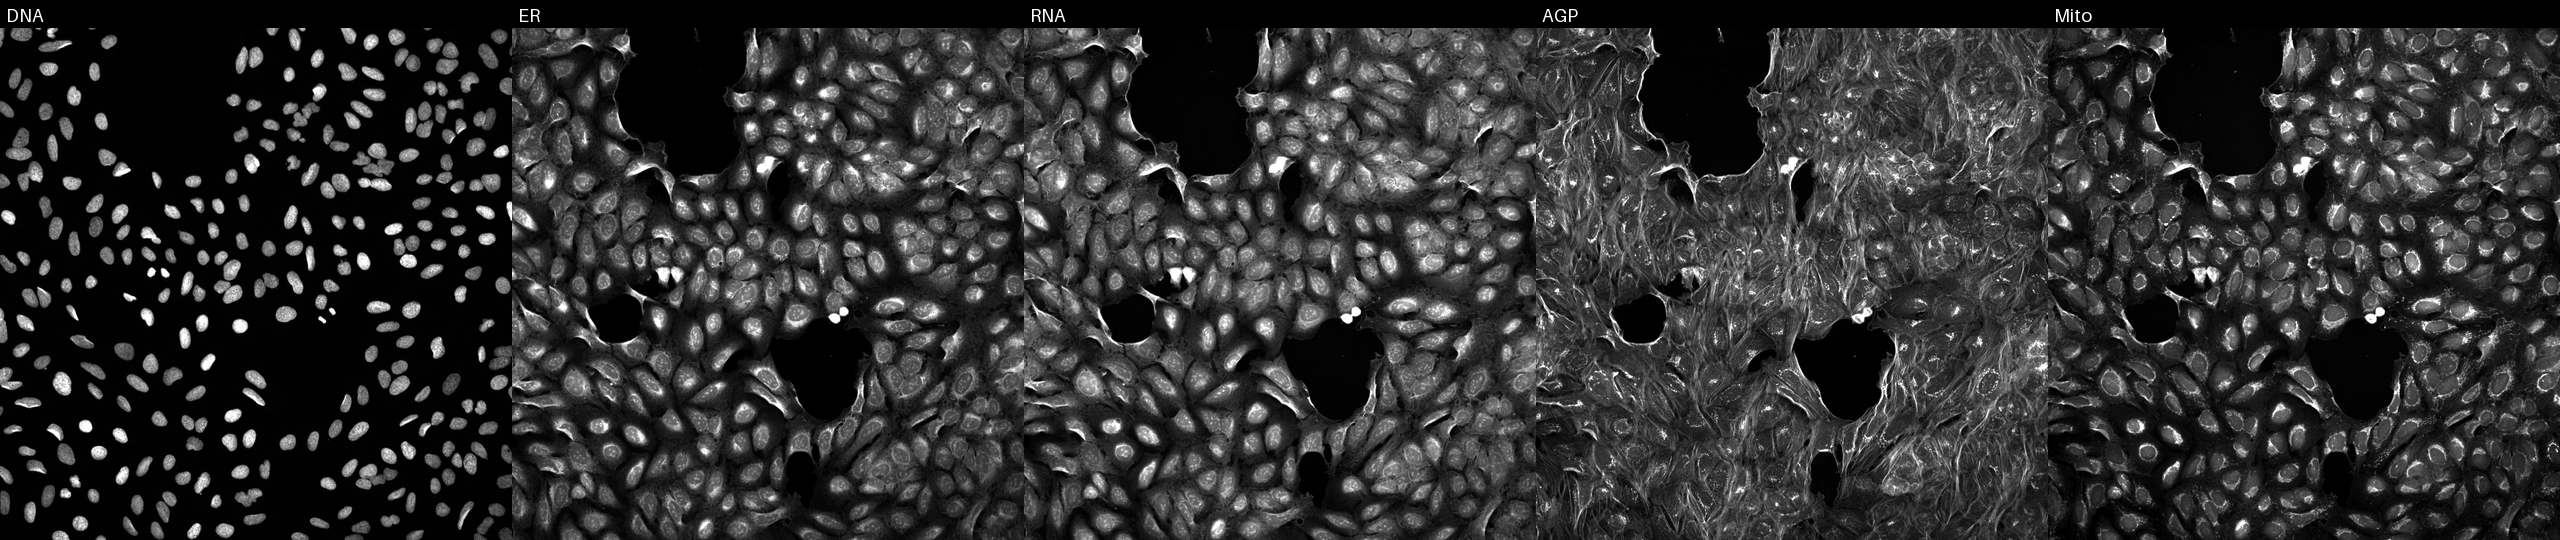
Five-channel Cell Painting image of U2OS cells treated with a small-molecule compound (InChIKey AFJRDFWMXUECEW-UHFFFAOYSA-N) [SMILES: Cn1ncc(Cl)c1-c1cc(C(=O)NC(CN)Cc2cccc(F)c2)sc1Cl] (JUMP id JCP2022_001036). From left to right: Hoechst 33342, concanavalin A, SYTO 14, phalloidin and WGA, MitoTracker.